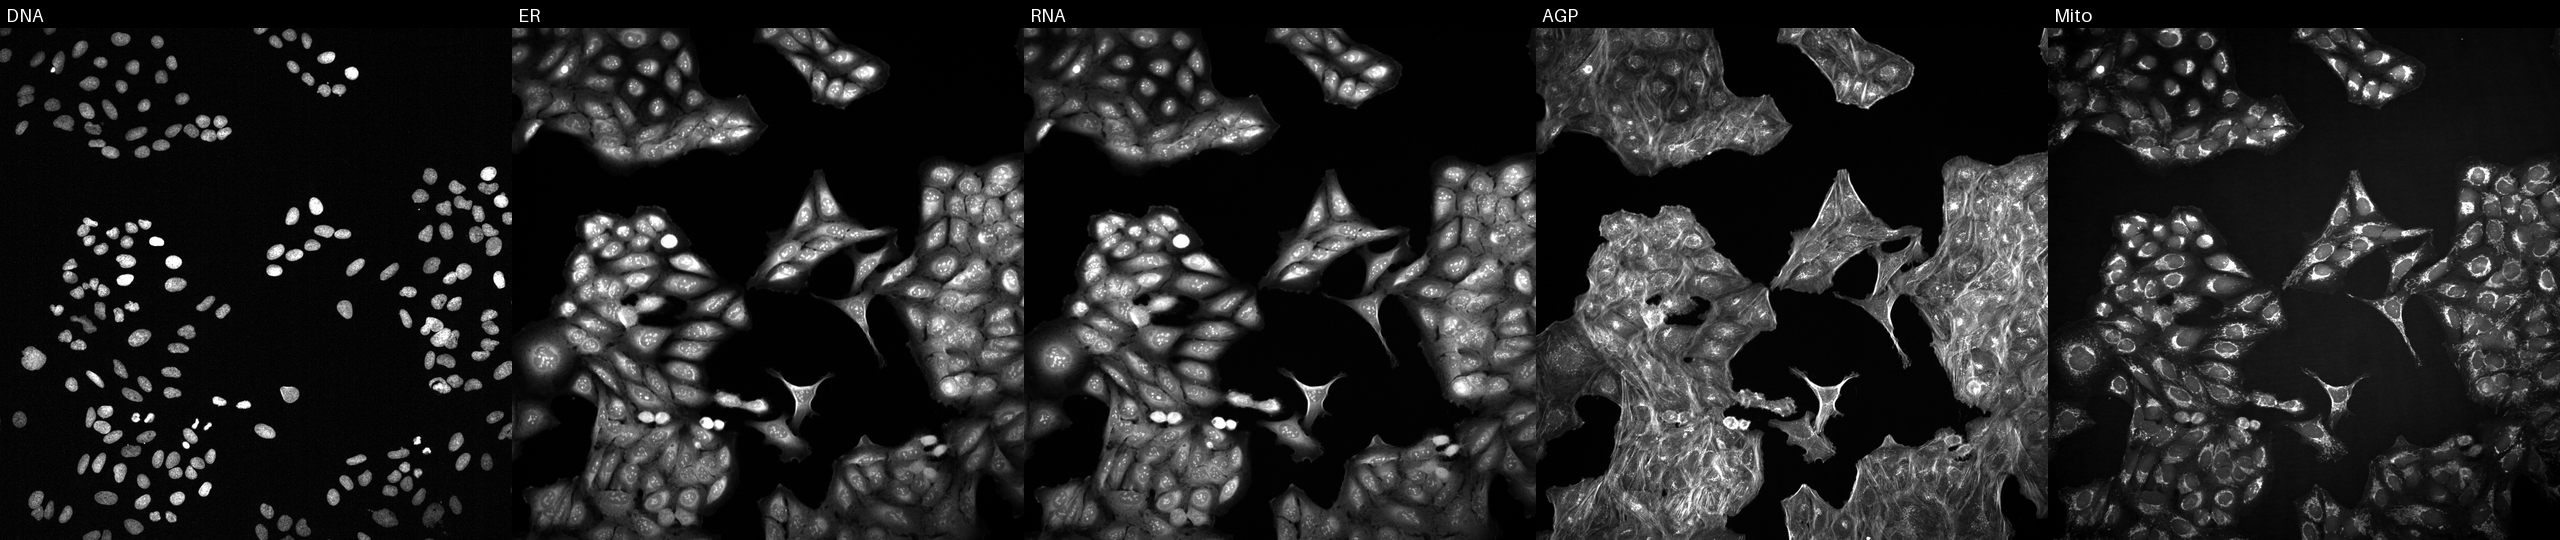
High-content fluorescence microscopy (Cell Painting). Cell line: U2OS. Perturbation: treated with a small-molecule compound (JUMP id JCP2022_063837). From left to right: DNA (nuclei); ER (endoplasmic reticulum); RNA (nucleoli and cytoplasmic RNA); AGP (actin cytoskeleton, Golgi, and plasma membrane); Mito (mitochondria). Source 2, plate 1053601763, well A21.